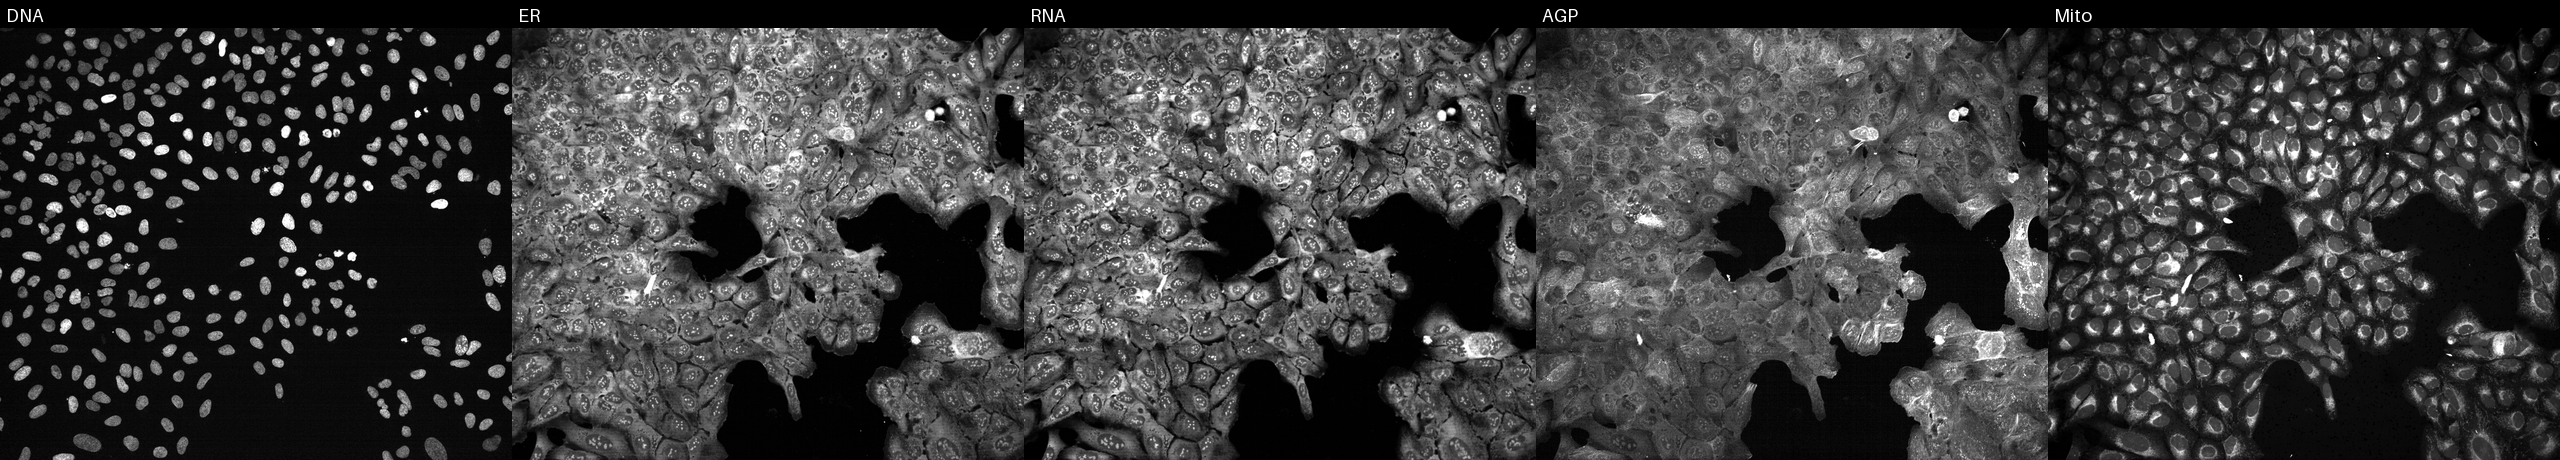
Five-channel Cell Painting image of U2OS cells CRISPR-edited to disrupt POLR3G (JUMP id JCP2022_805358). Channels (left→right): DNA, ER, RNA, AGP, and Mito.